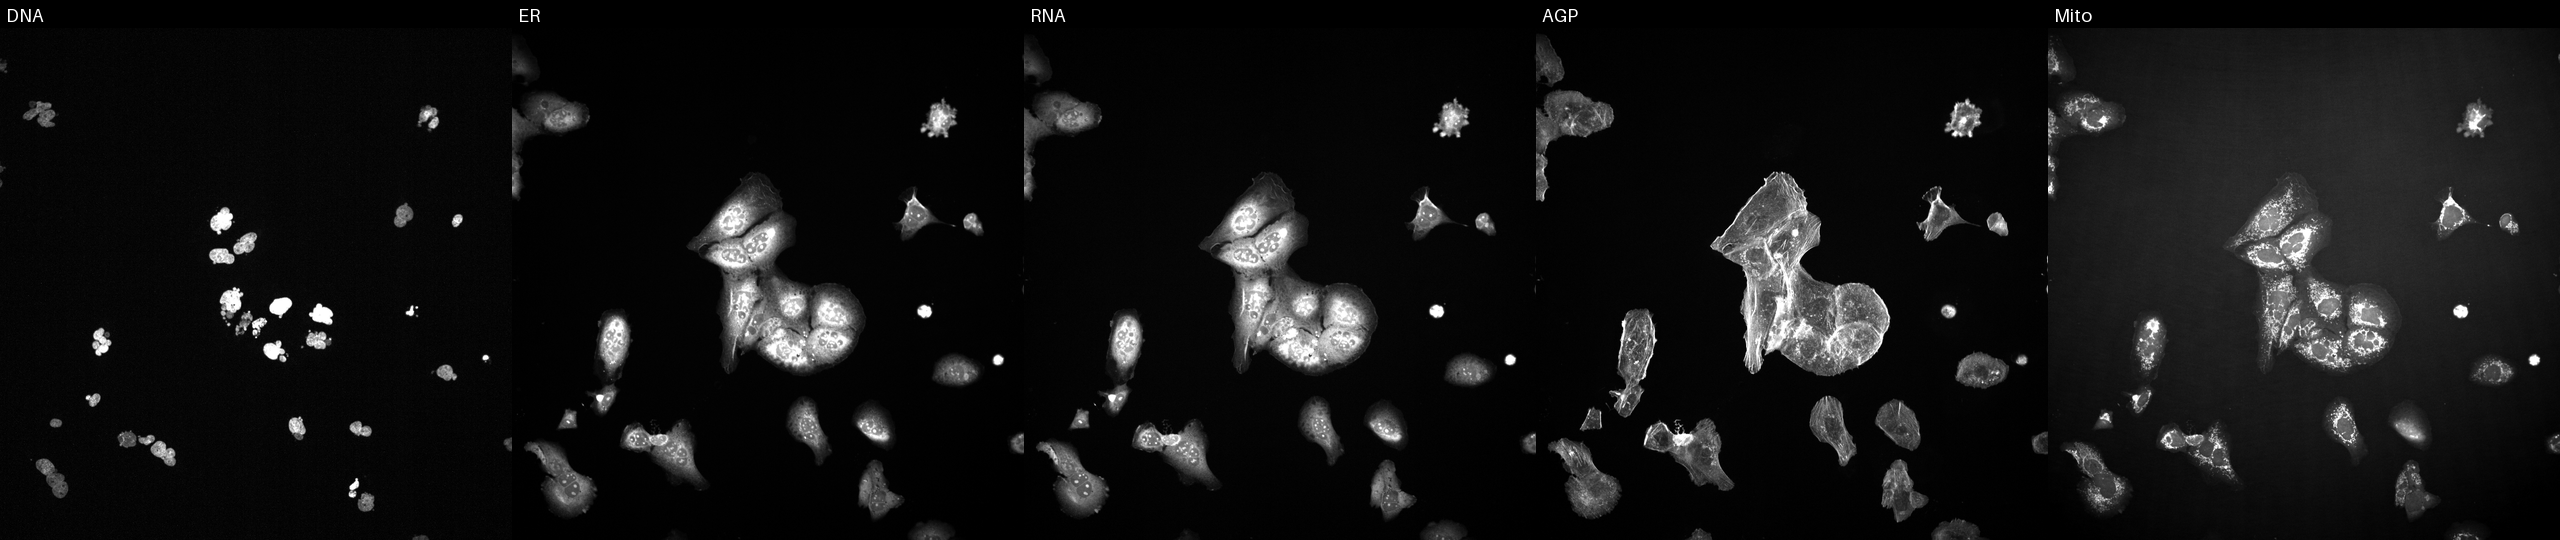
U2OS cells, Cell Painting assay, exposed to a small-molecule compound (InChIKey JOLJIIDDOBNFHW-UHFFFAOYSA-N) [SMILES: CCCCCCOc1nsnc1C1=CCCN(C)C1] (JUMP id JCP2022_041107). The five panels, left to right, show DNA (nuclei); ER (endoplasmic reticulum); RNA (nucleoli and cytoplasmic RNA); AGP (actin cytoskeleton, Golgi, and plasma membrane); Mito (mitochondria). Each panel is percentile-stretched 16-bit fluorescence.